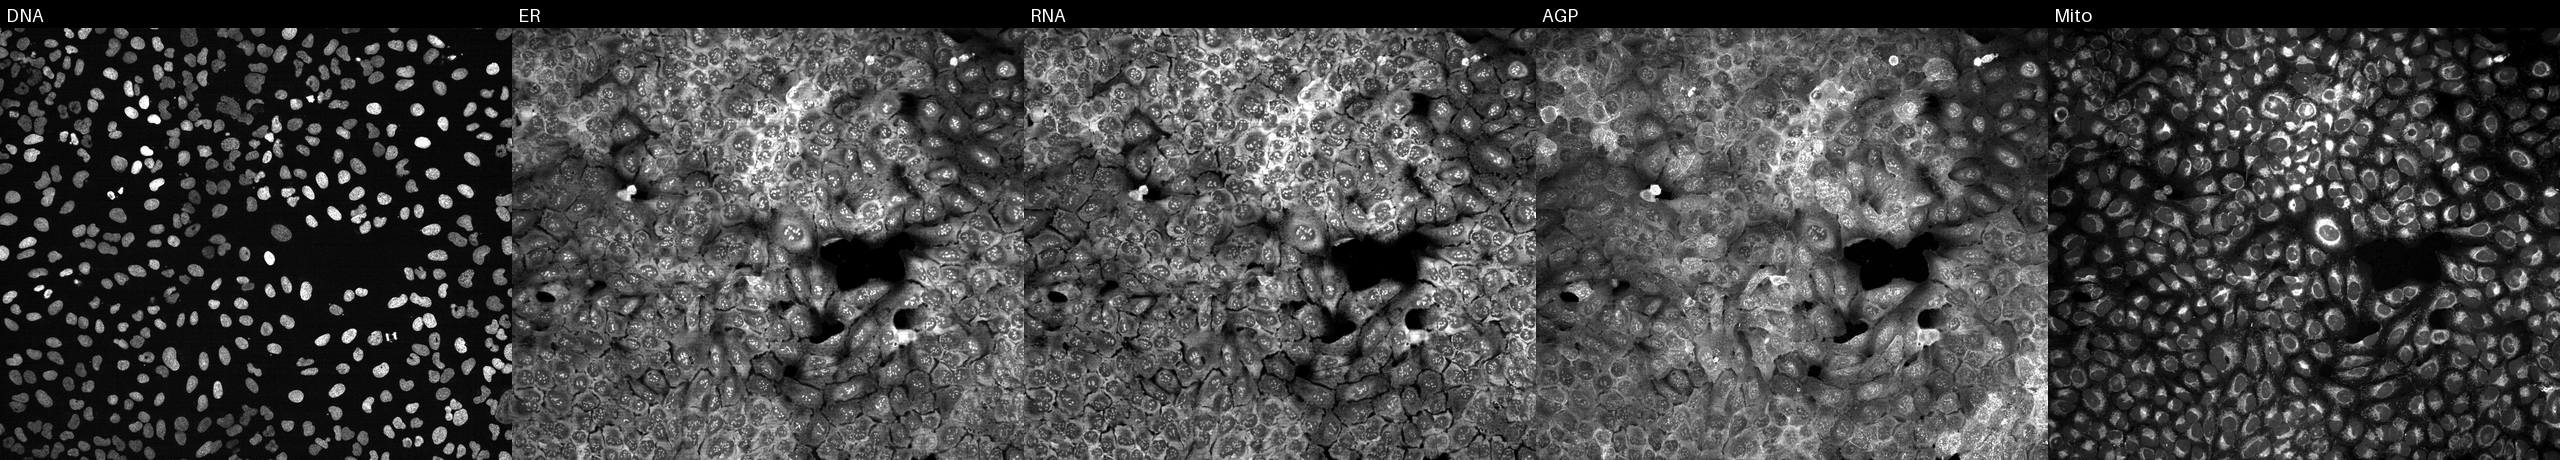
This image strip shows the five Cell Painting channels for a single field of U2OS cells following CRISPR knockout of SLC22A11. From left to right: Hoechst 33342, concanavalin A, SYTO 14, phalloidin and WGA, MitoTracker.